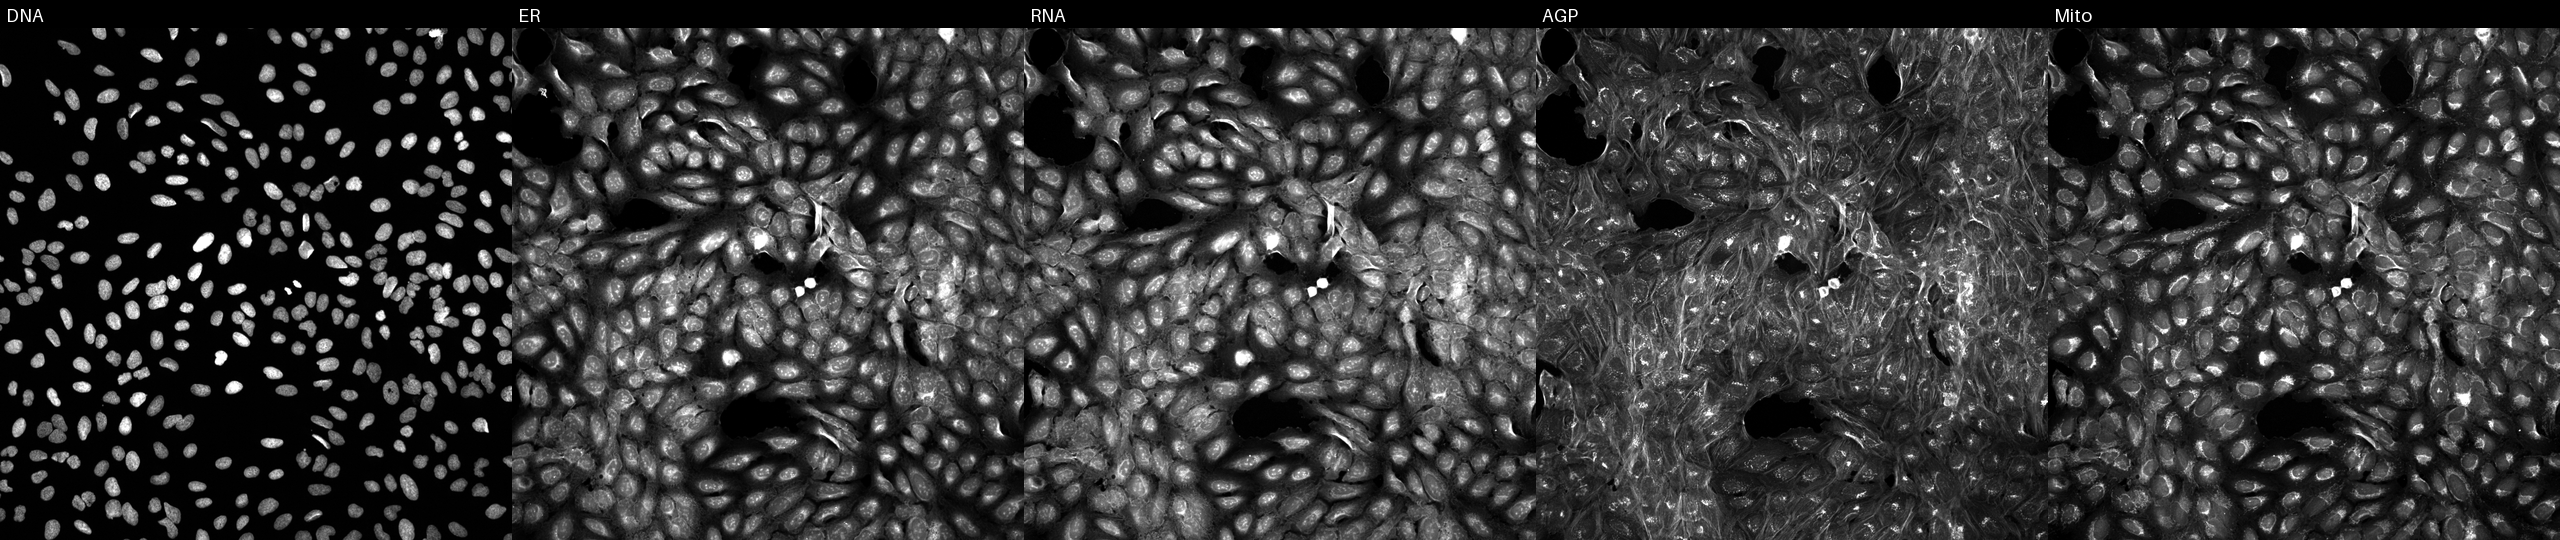
High-content fluorescence microscopy (Cell Painting). Cell line: U2OS. Perturbation: exposed to DMSO alone as a negative control (JUMP id JCP2022_033924). Panels show, left to right, DNA, ER, RNA, AGP, and Mito. Source 5, plate APTJUM106, well J02.